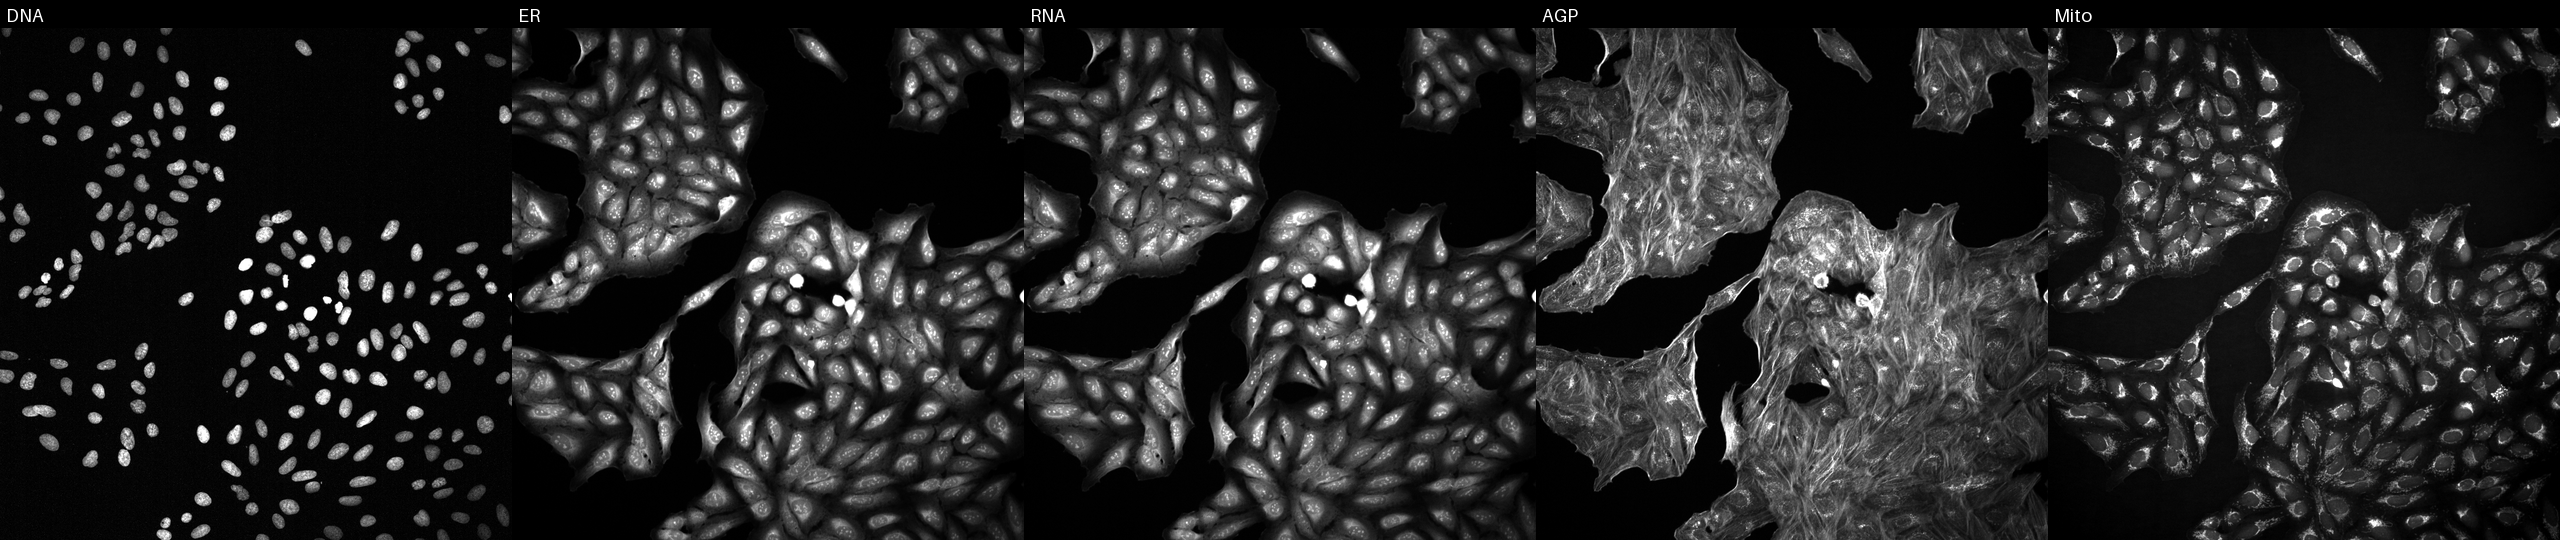
This image strip shows the five Cell Painting channels for a single field of U2OS cells with an unidentified perturbation (not annotated in JUMP metadata). The five panels, left to right, show Hoechst 33342, concanavalin A, SYTO 14, phalloidin and WGA, MitoTracker. Source 2, plate 1053601763, well L04.